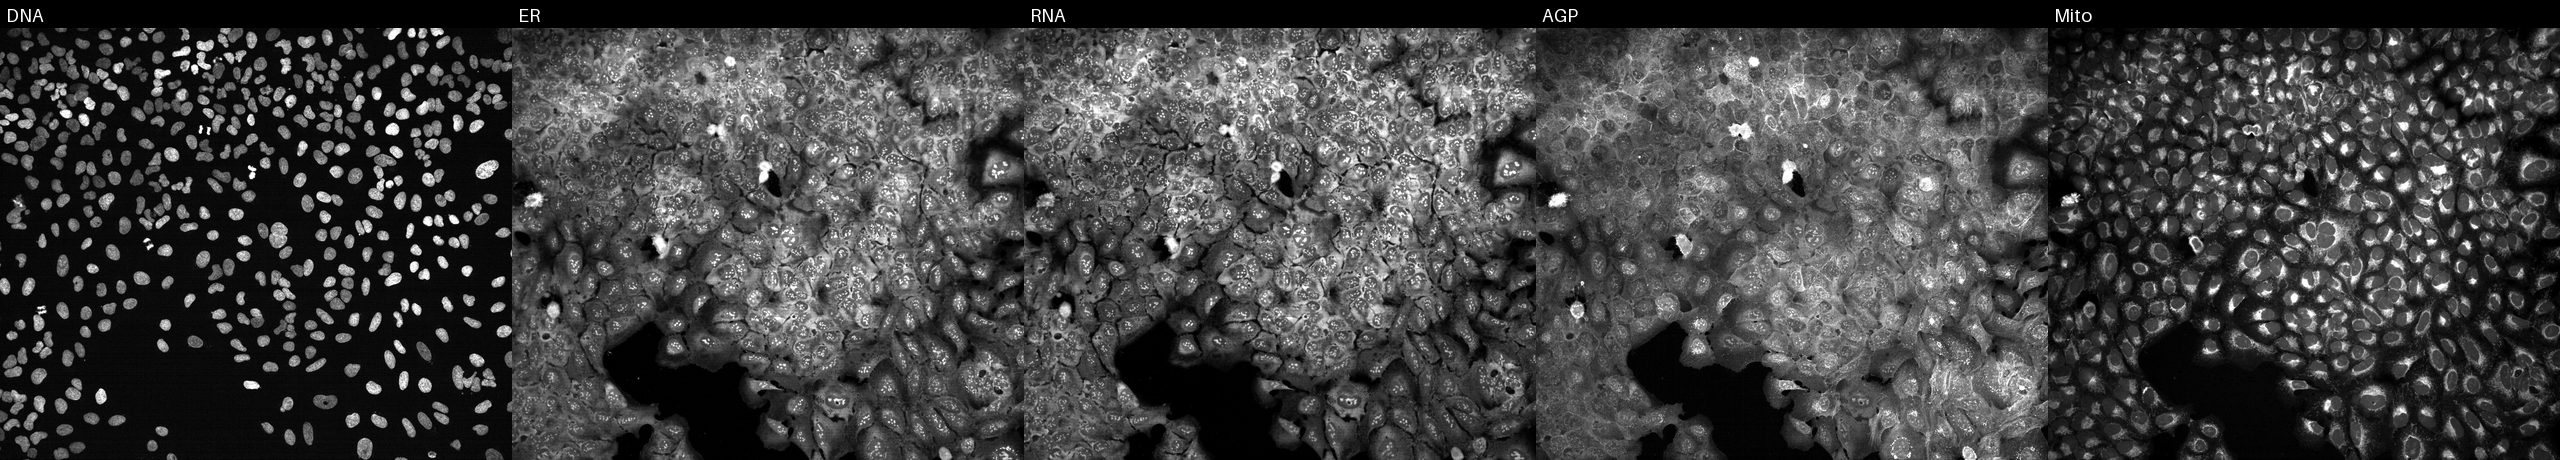
JUMP Cell Painting — CRISPR plate. U2OS cells following CRISPR knockout of IL5RA. From left to right: DNA, ER, RNA, AGP, and Mito. Source 13, plate CP-CC9-R4-04, well N08.